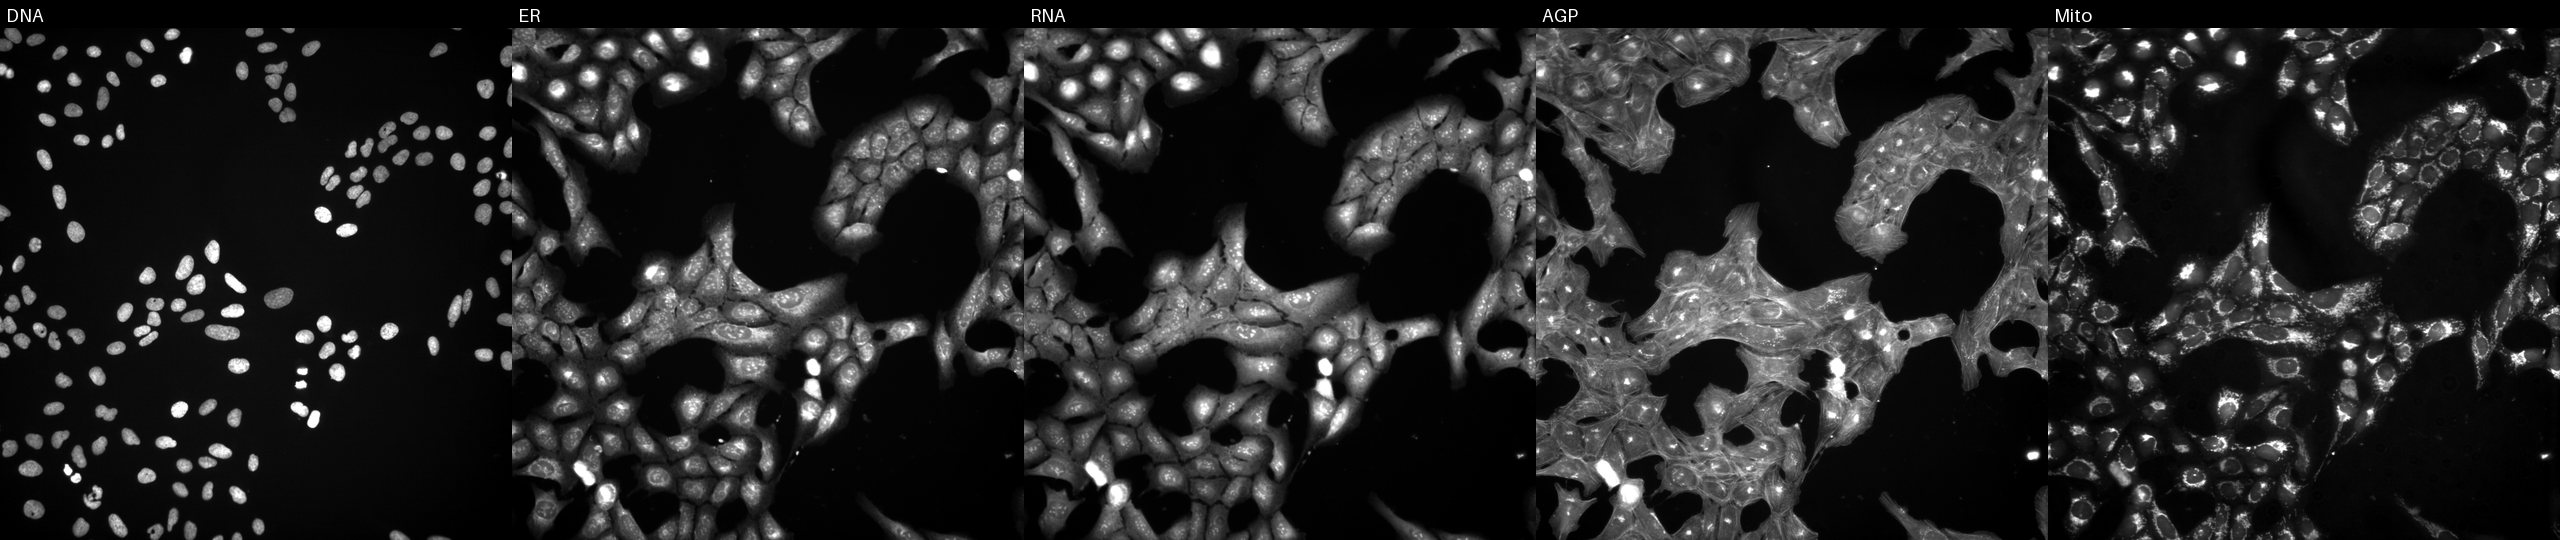
Five-channel Cell Painting image of U2OS cells perturbed with a small-molecule compound (InChIKey BGVLELSCIHASRV-UHFFFAOYSA-N). Channels (left→right): DNA, ER, RNA, AGP, and Mito. Source 3, plate JCPQC053, well F12.